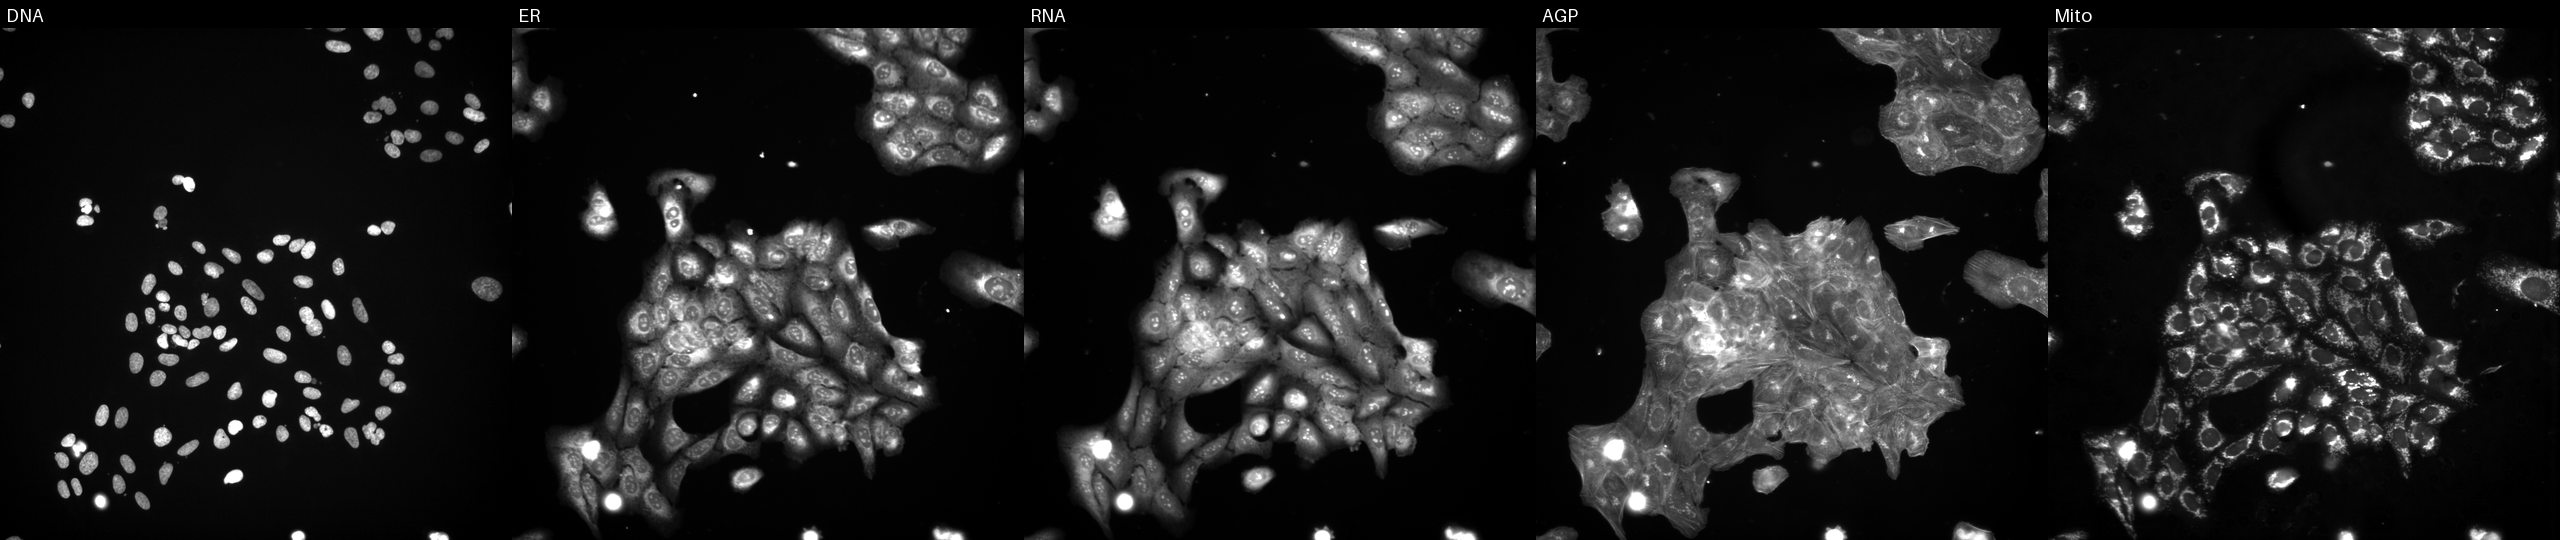
The five panels, left to right, show DNA (nuclei); ER (endoplasmic reticulum); RNA (nucleoli and cytoplasmic RNA); AGP (actin cytoskeleton, Golgi, and plasma membrane); Mito (mitochondria). U2OS osteosarcoma cells treated with a small-molecule compound (InChIKey MAKMQGKJURAJEN-UHFFFAOYSA-N). Cell Painting assay, JUMP-CP dataset.